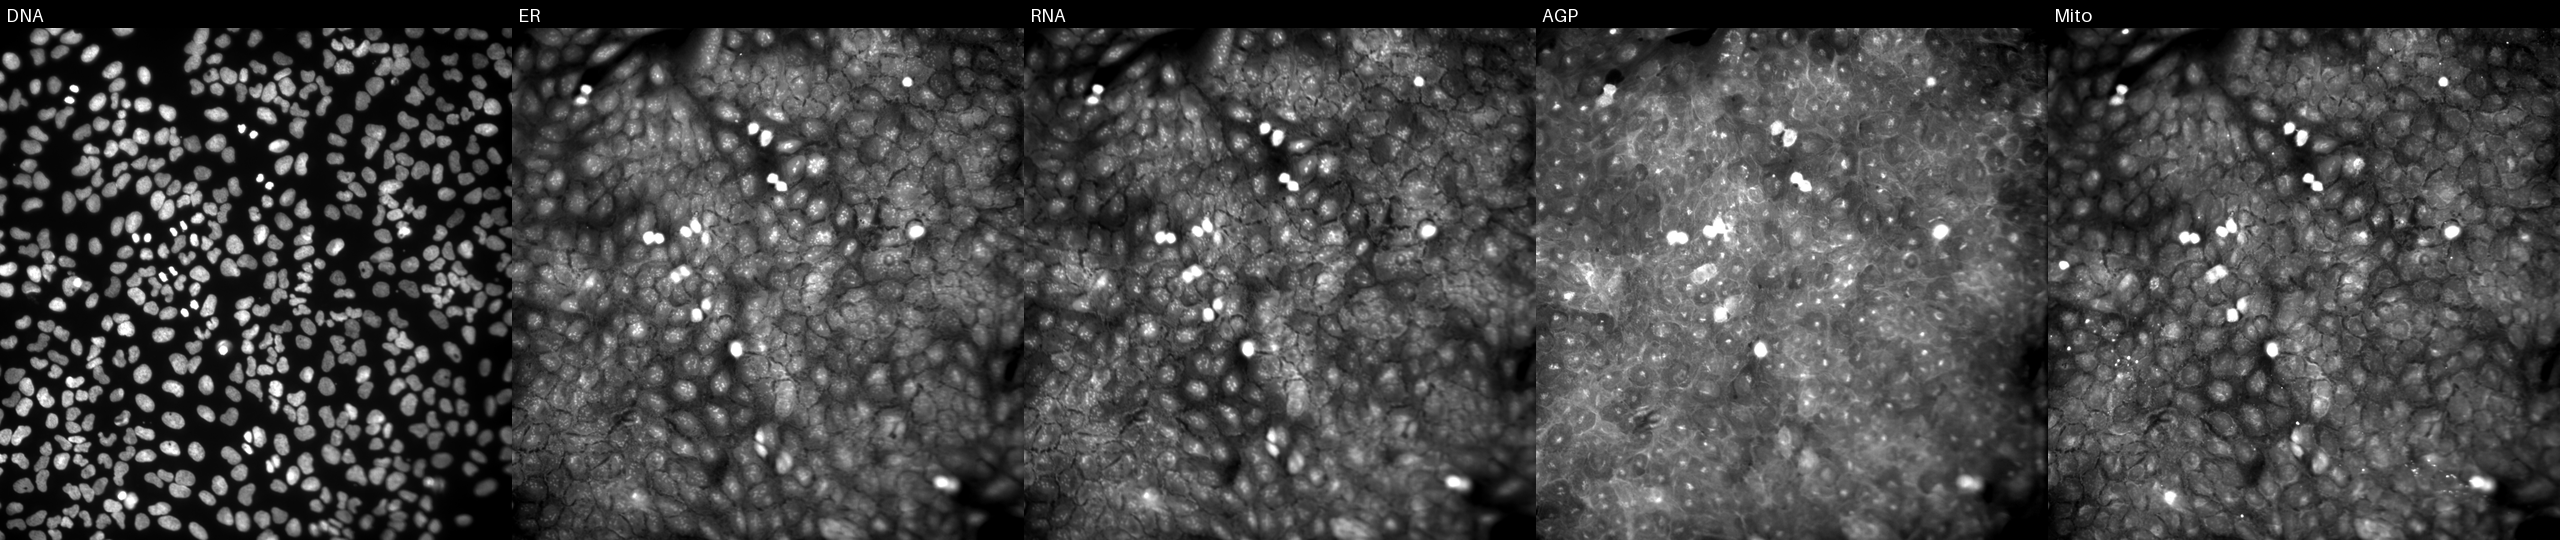
From left to right: DNA (nuclei); ER (endoplasmic reticulum); RNA (nucleoli and cytoplasmic RNA); AGP (actin cytoskeleton, Golgi, and plasma membrane); Mito (mitochondria). U2OS osteosarcoma cells treated with a small-molecule compound (JUMP id JCP2022_011819). Cell Painting assay, JUMP-CP dataset. Source 9, plate GR00003382, well AA44.